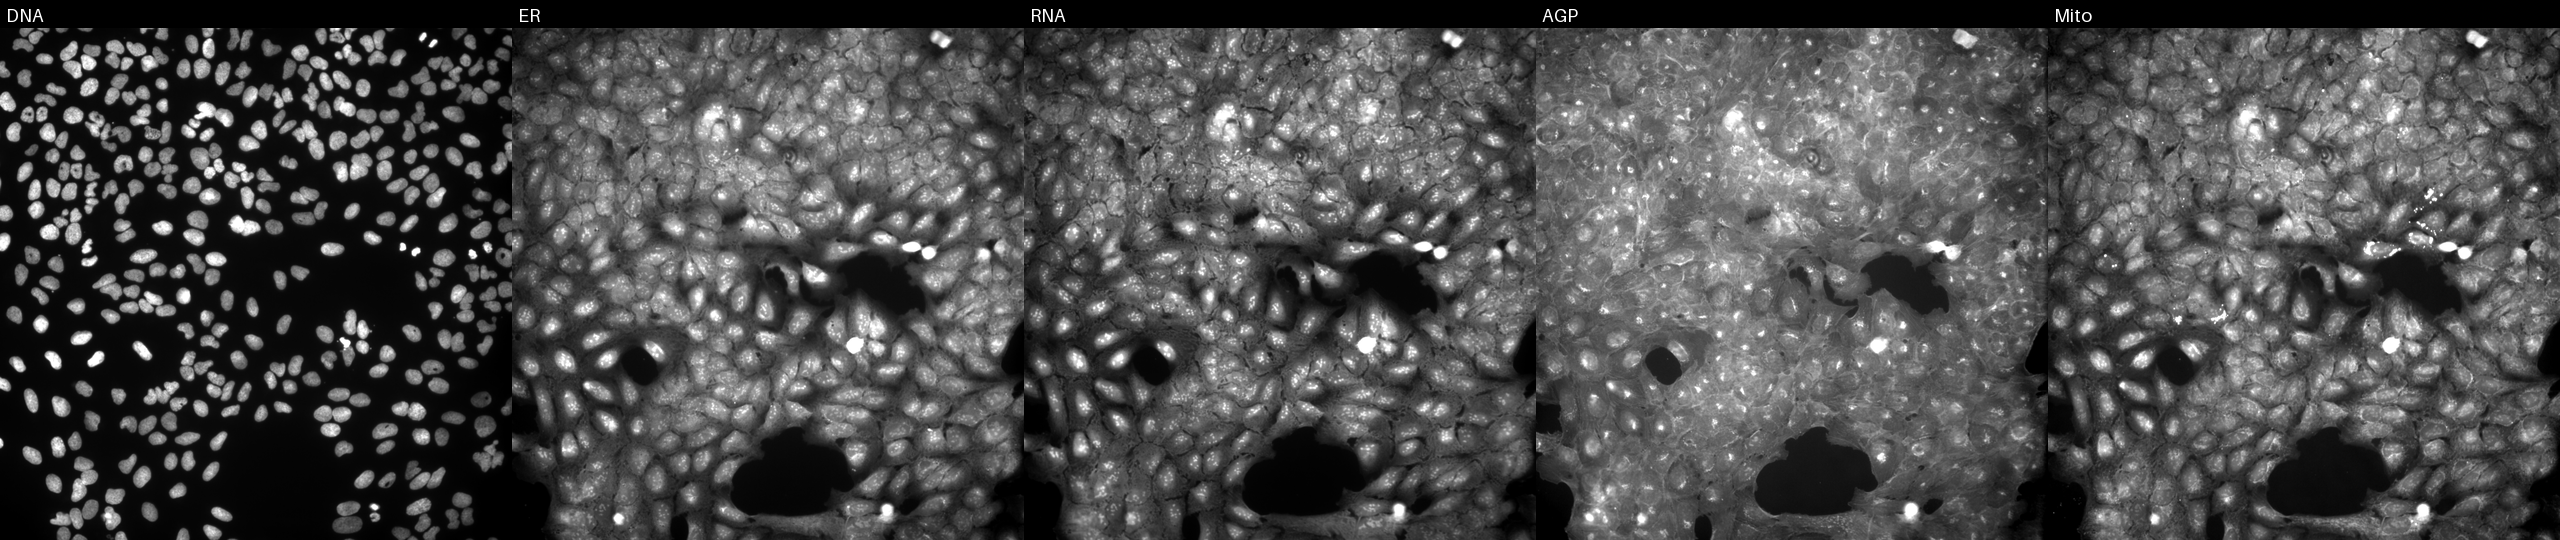
JUMP Cell Painting — COMPOUND plate. U2OS cells perturbed with a small-molecule compound (InChIKey XEHVDWYRULRKDQ-UHFFFAOYSA-N) (JUMP id JCP2022_103111). The five panels, left to right, show Hoechst 33342, concanavalin A, SYTO 14, phalloidin and WGA, MitoTracker. Source 9, plate GR00003381, well I29.